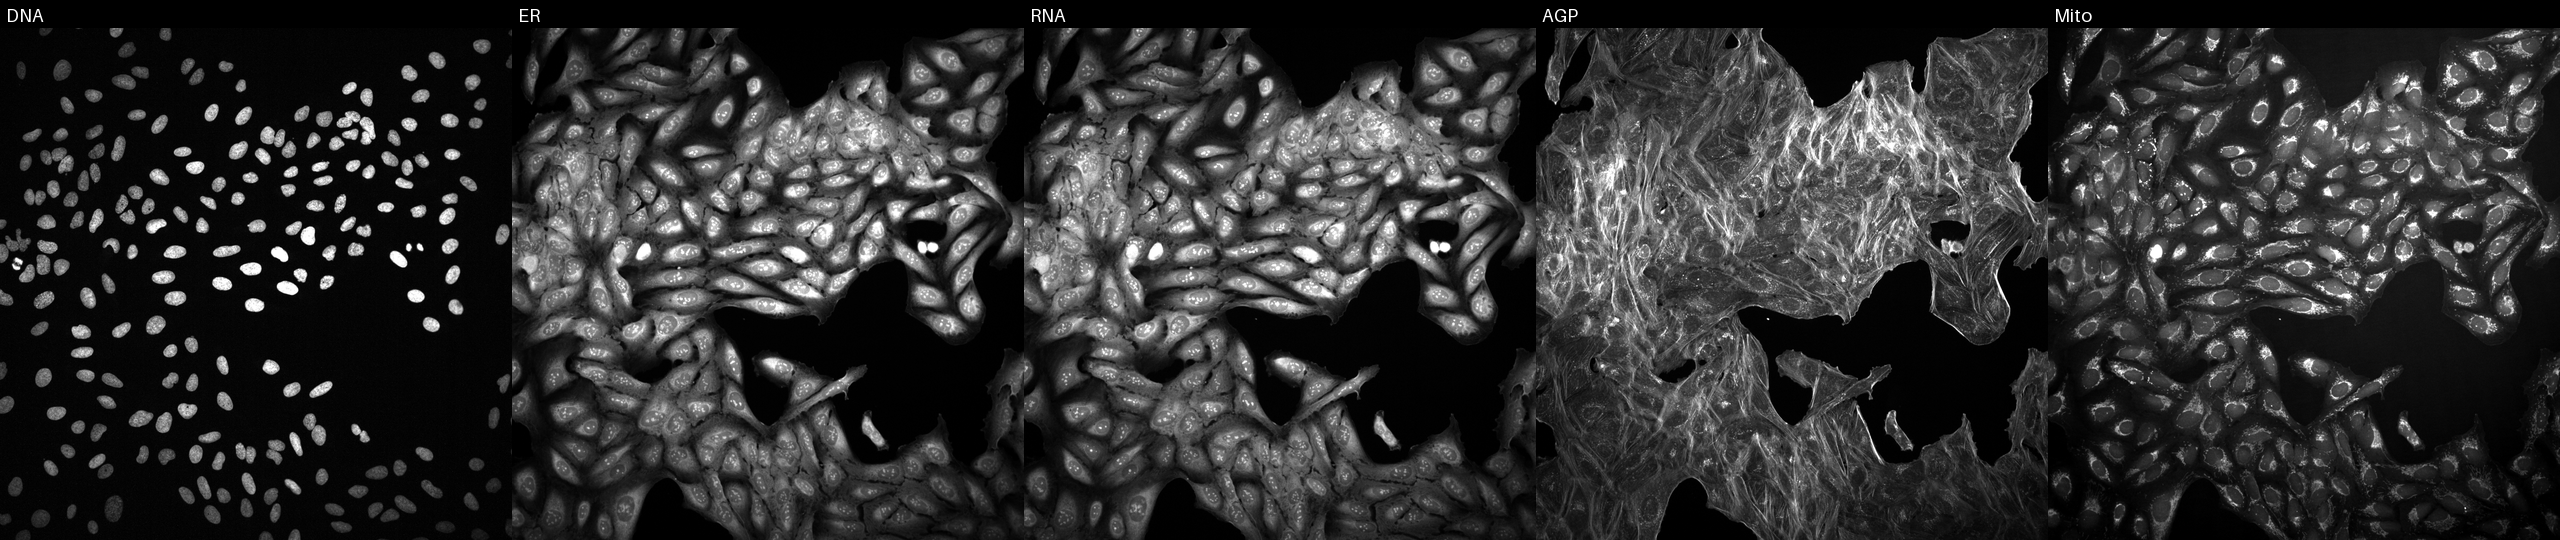
This image strip shows the five Cell Painting channels for a single field of U2OS cells treated with a small-molecule compound. Panels show, left to right, DNA, ER, RNA, AGP, and Mito. Source 2, plate 1053597936, well K20.